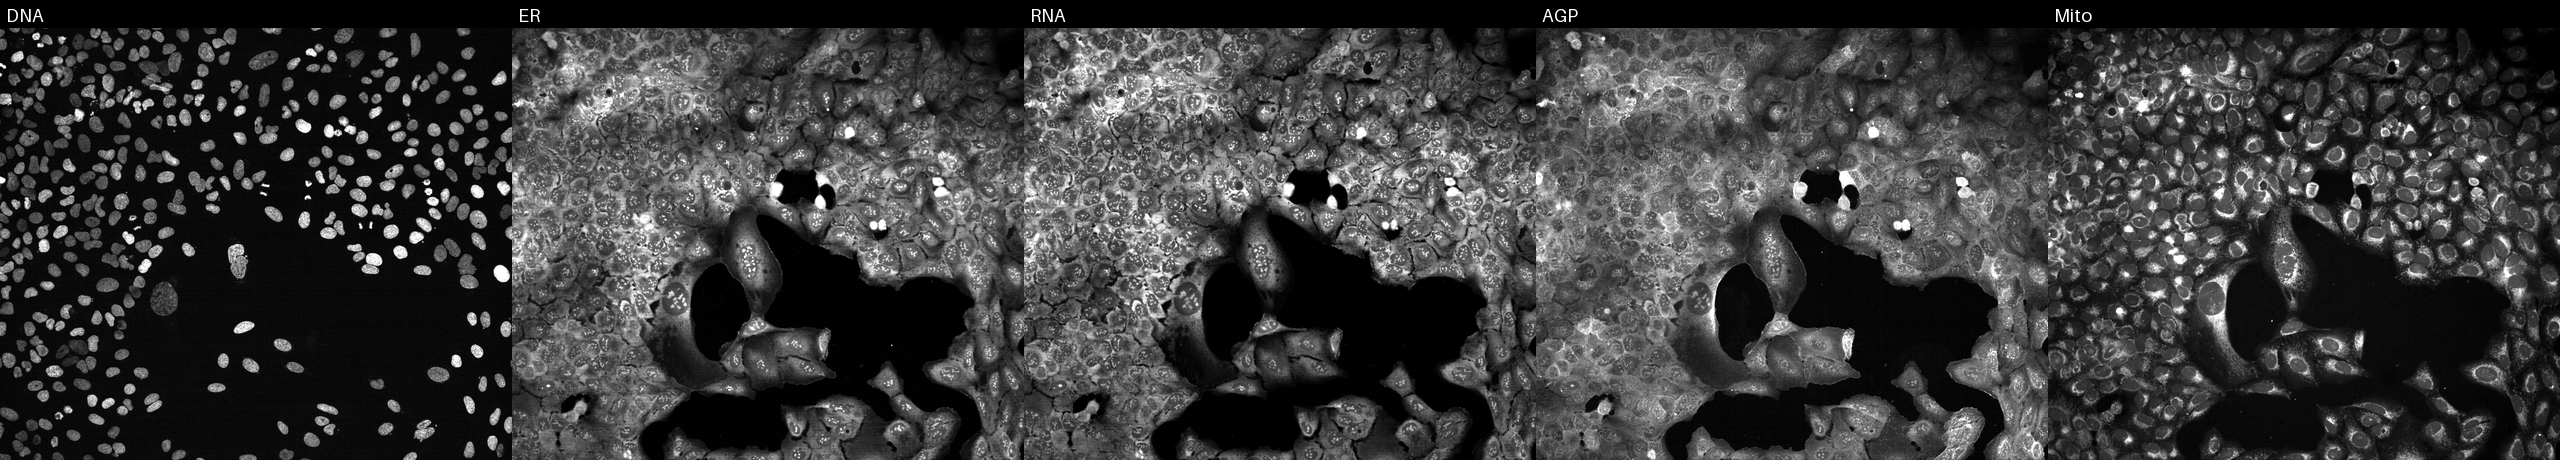
Five-channel Cell Painting image of U2OS cells with VNN2 knocked out by CRISPR. Channels (left→right): DNA, ER, RNA, AGP, and Mito.